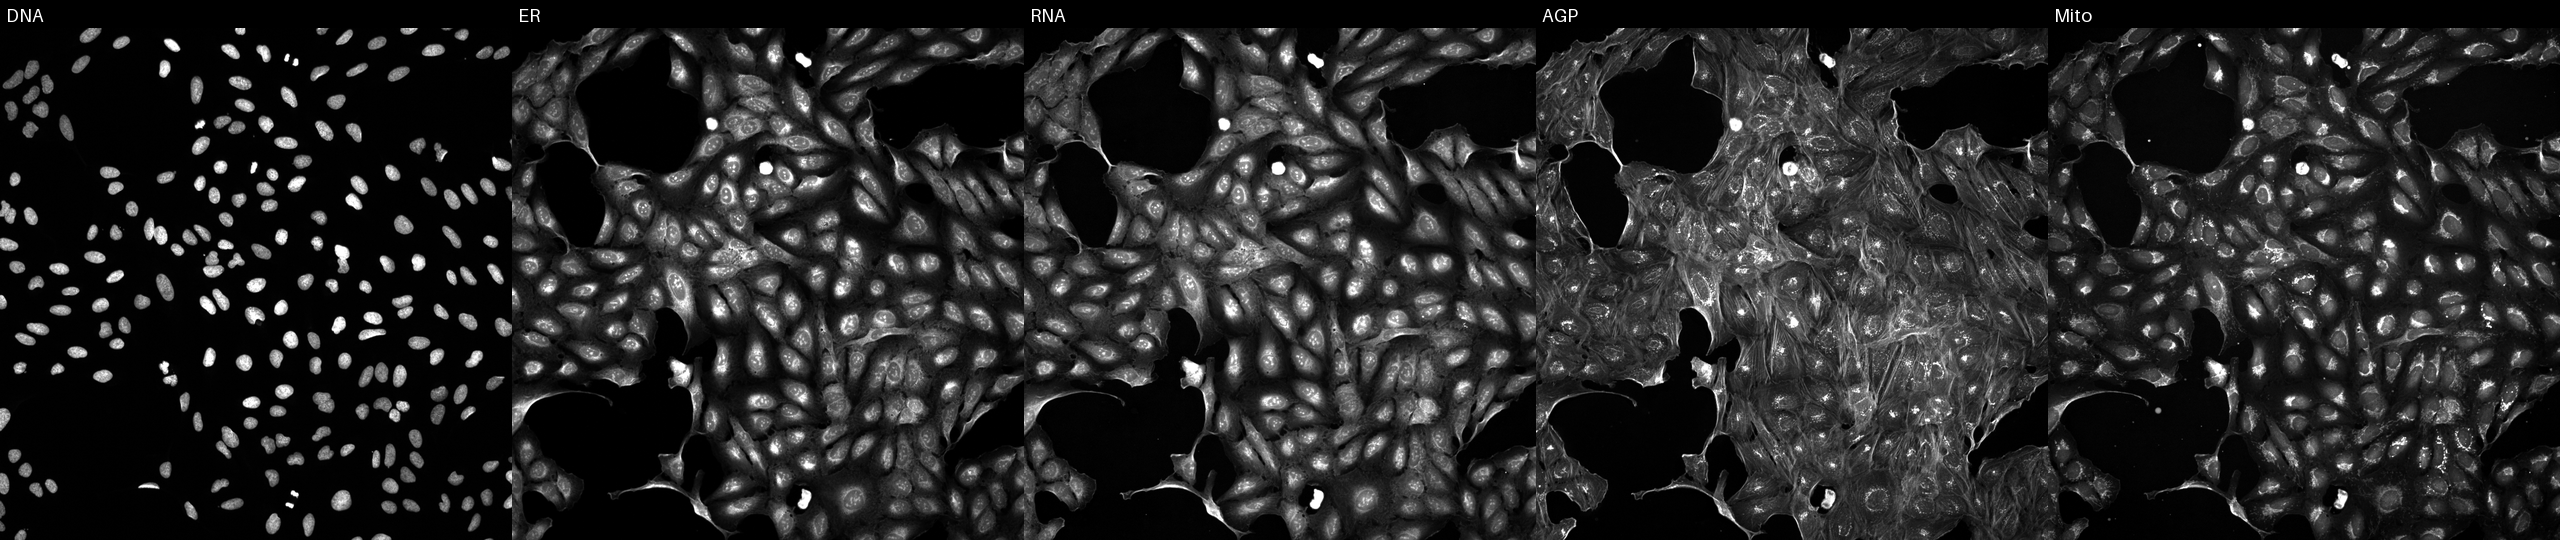
U2OS cells, Cell Painting assay, exposed to a small-molecule compound. Channels (left→right): DNA, ER, RNA, AGP, and Mito. Each panel is percentile-stretched 16-bit fluorescence.